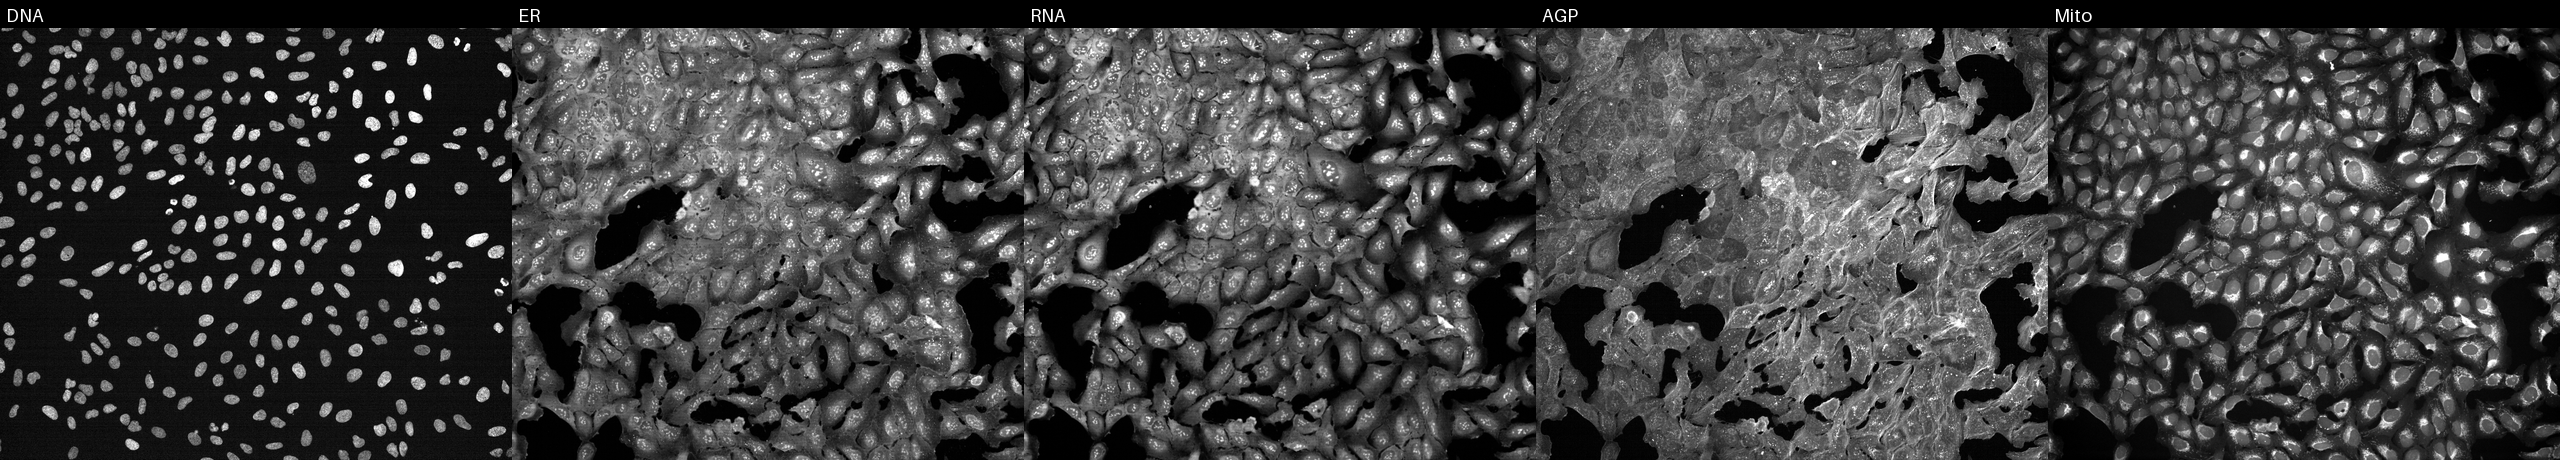
Five-channel Cell Painting image of U2OS cells exposed to a small-molecule compound (InChIKey QQGWEXFLMJGCAL-UHFFFAOYSA-N). The five panels, left to right, show DNA (nuclei); ER (endoplasmic reticulum); RNA (nucleoli and cytoplasmic RNA); AGP (actin cytoskeleton, Golgi, and plasma membrane); Mito (mitochondria). Source 7, plate CP3-SC1-25, well J05.